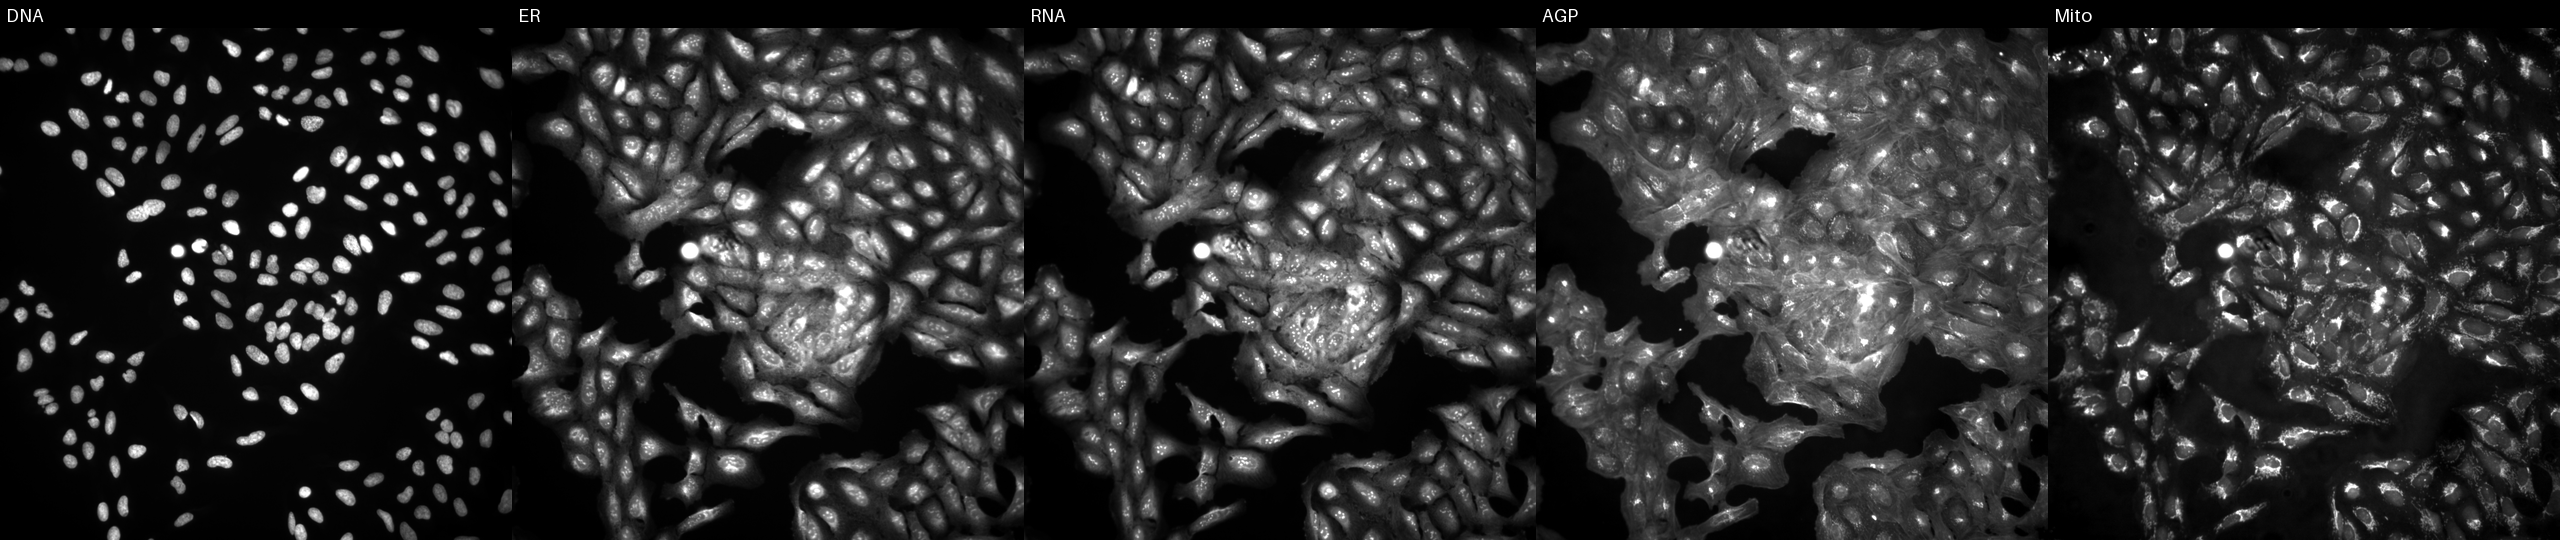
JUMP Cell Painting — ORF plate. U2OS cells in an empty control well (no perturbation) (JUMP id JCP2022_999999). Panels show, left to right, DNA (nuclei); ER (endoplasmic reticulum); RNA (nucleoli and cytoplasmic RNA); AGP (actin cytoskeleton, Golgi, and plasma membrane); Mito (mitochondria).